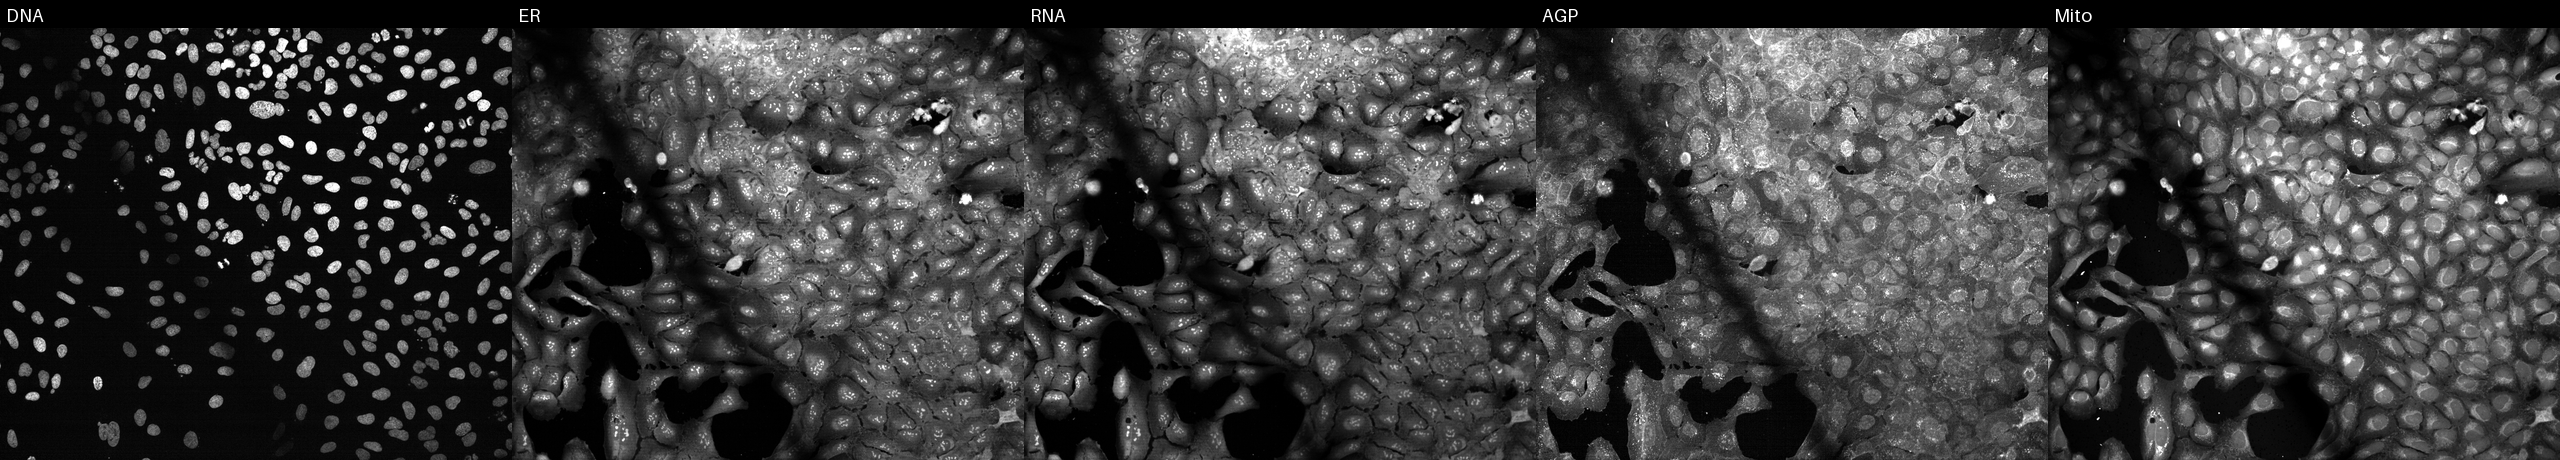
This image strip shows the five Cell Painting channels for a single field of U2OS cells with CHAT knocked out by CRISPR. Panels show, left to right, DNA, ER, RNA, AGP, and Mito. Source 13, plate CP-CC9-R1-01, well K16.